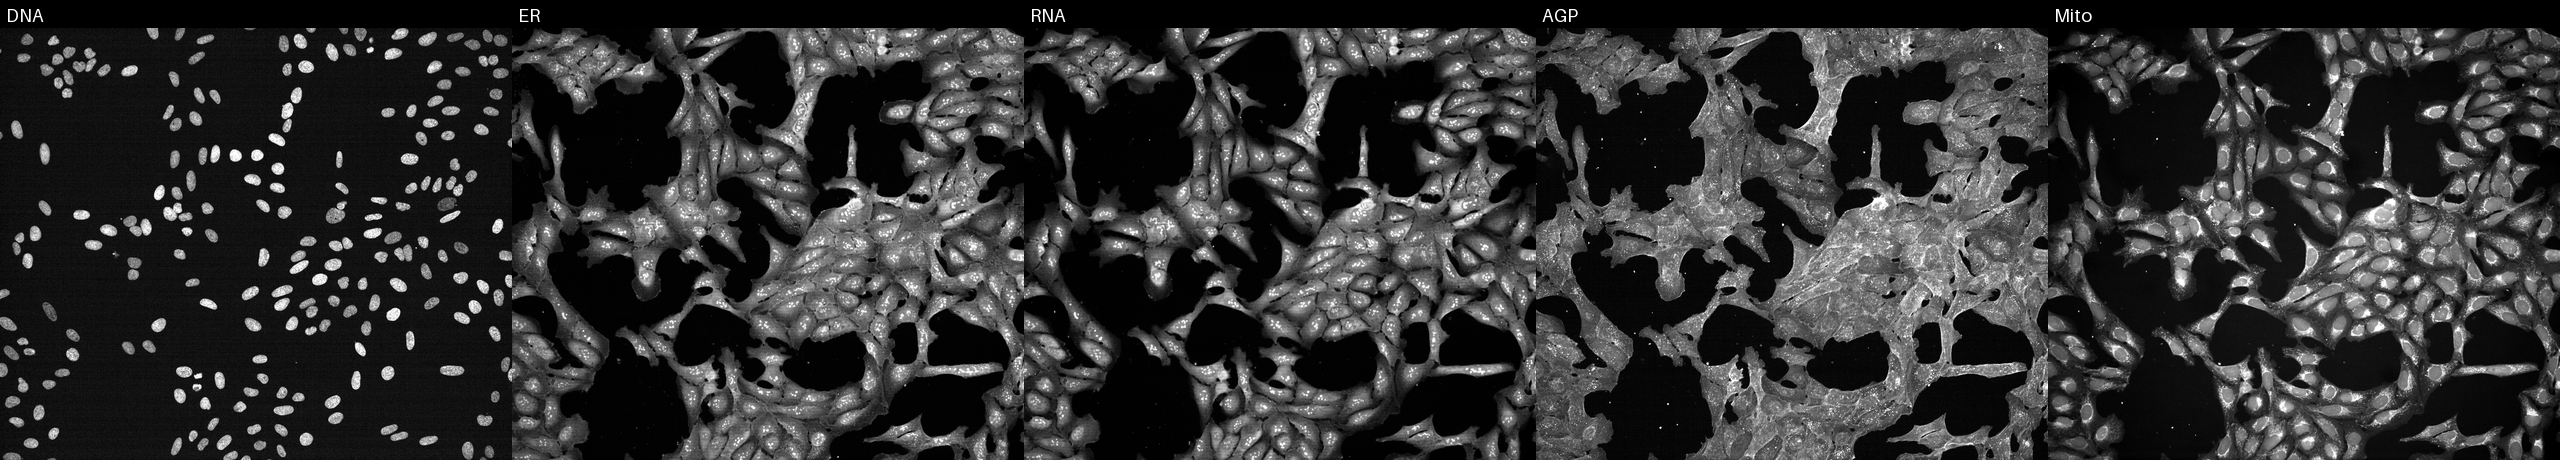
This image strip shows the five Cell Painting channels for a single field of U2OS cells perturbed with a small-molecule compound (InChIKey FNYLWPVRPXGIIP-UHFFFAOYSA-N). Channels (left→right): DNA, ER, RNA, AGP, and Mito. Source 7, plate CP2-SC1-25, well F01.